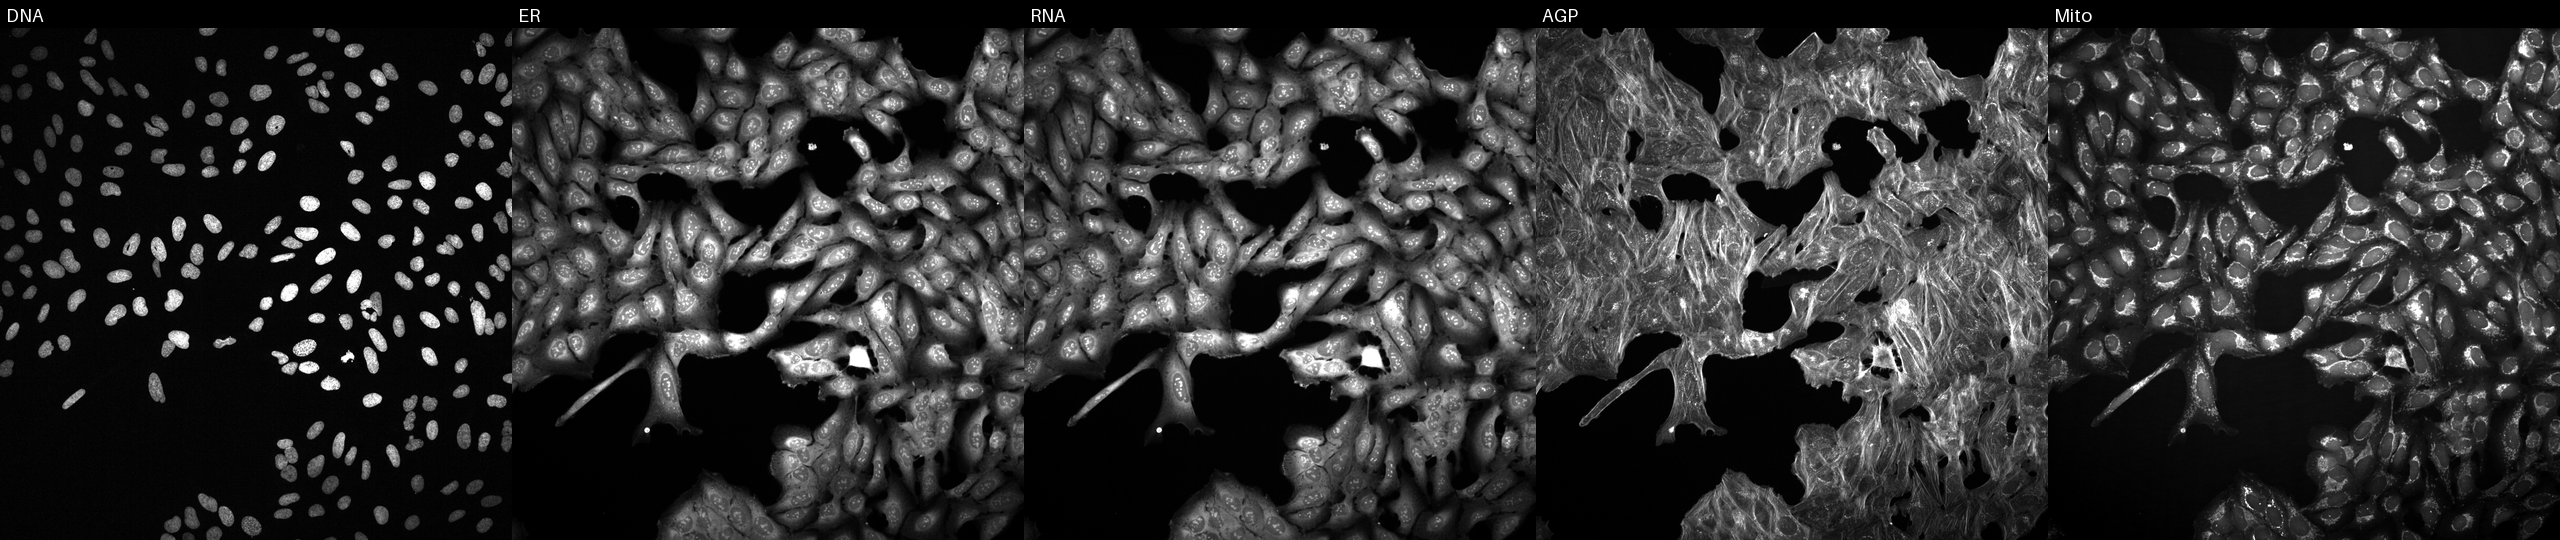
U2OS cells, Cell Painting assay, perturbed with a small-molecule compound (InChIKey IIXWYSCJSQVBQM-UHFFFAOYSA-N) (JUMP id JCP2022_035351). Channels (left→right): DNA, ER, RNA, AGP, and Mito. Each panel is percentile-stretched 16-bit fluorescence. Source 2, plate 1053597936, well N15.